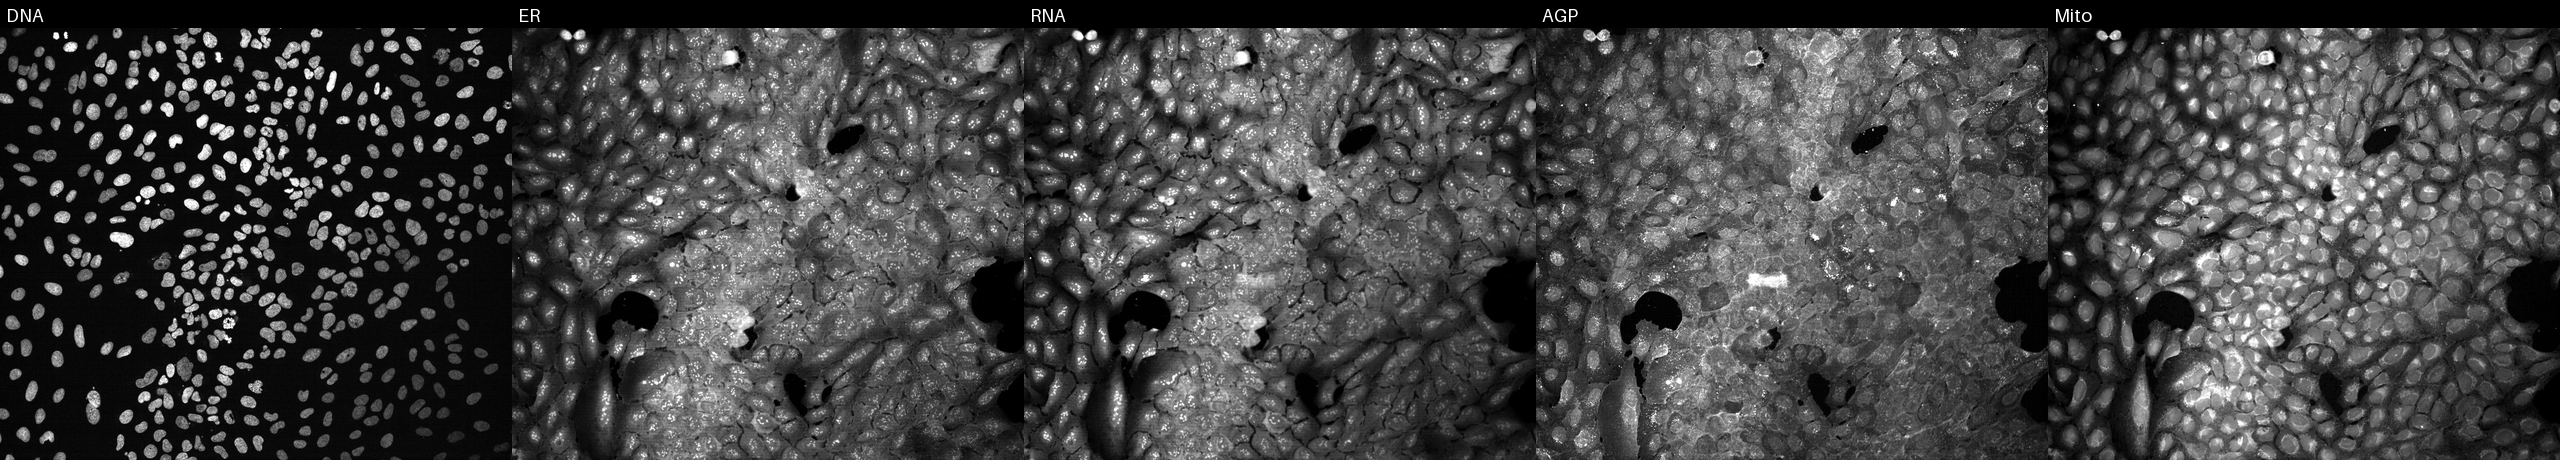
U2OS cells, Cell Painting assay, following CRISPR knockout of CD2. The five panels, left to right, show DNA, ER, RNA, AGP, and Mito. Each panel is percentile-stretched 16-bit fluorescence.